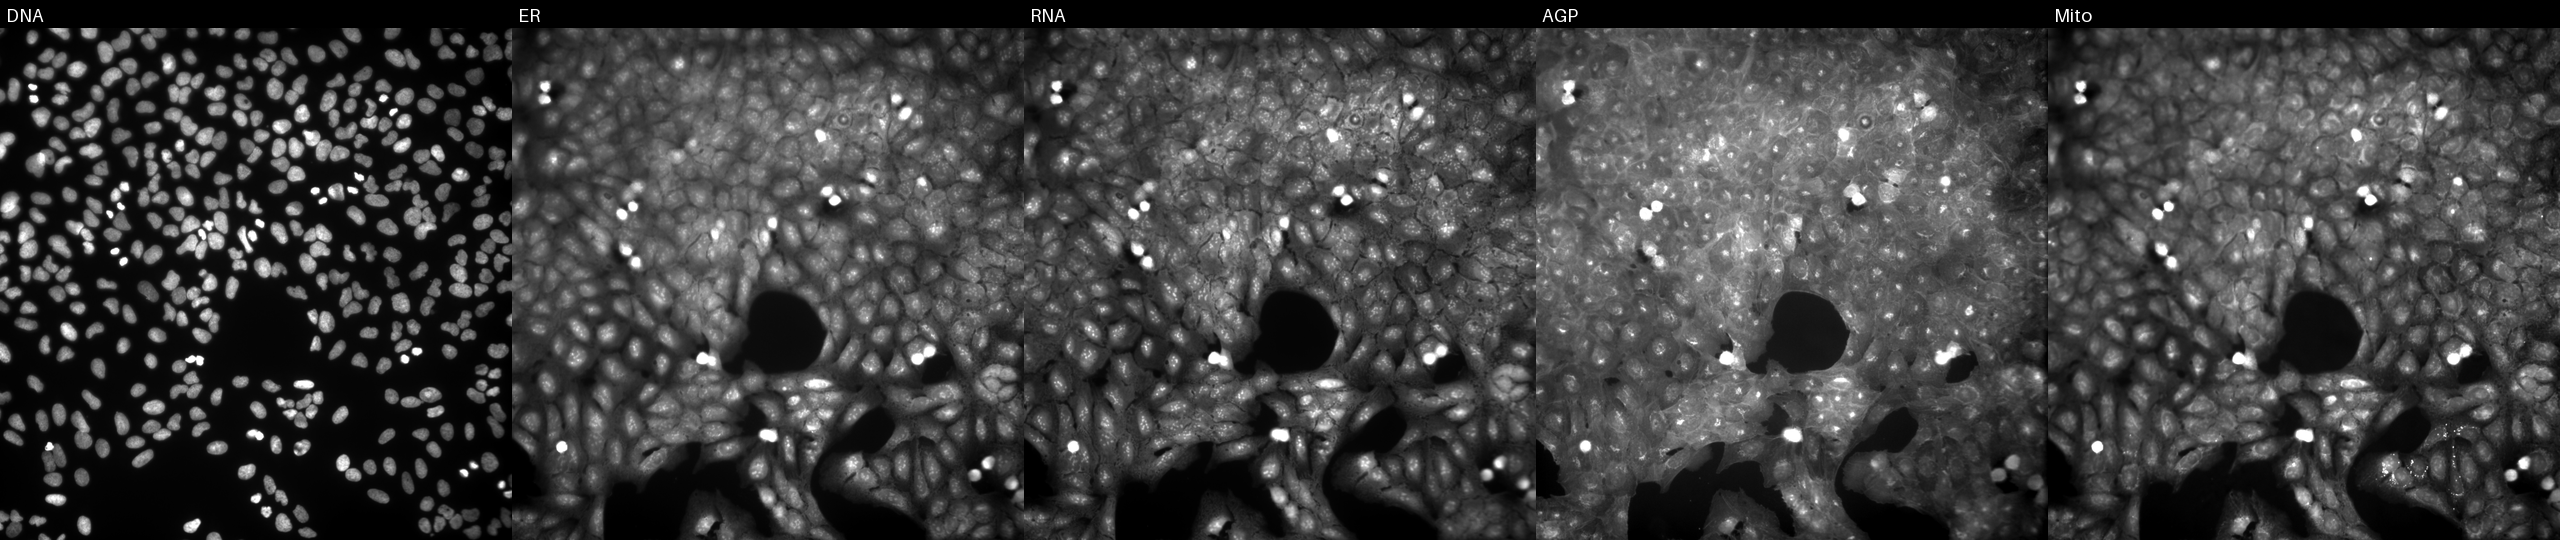
Five-channel Cell Painting image of U2OS cells perturbed with a small-molecule compound (InChIKey HPEAMBFAZMWGFT-UHFFFAOYSA-N) [SMILES: CCOC(=O)N1CCN(CC(O)COc2ccccc2[N+](=O)[O-])CC1] (JUMP id JCP2022_031658). The five panels, left to right, show DNA, ER, RNA, AGP, and Mito. Source 9, plate GR00003382, well T42.